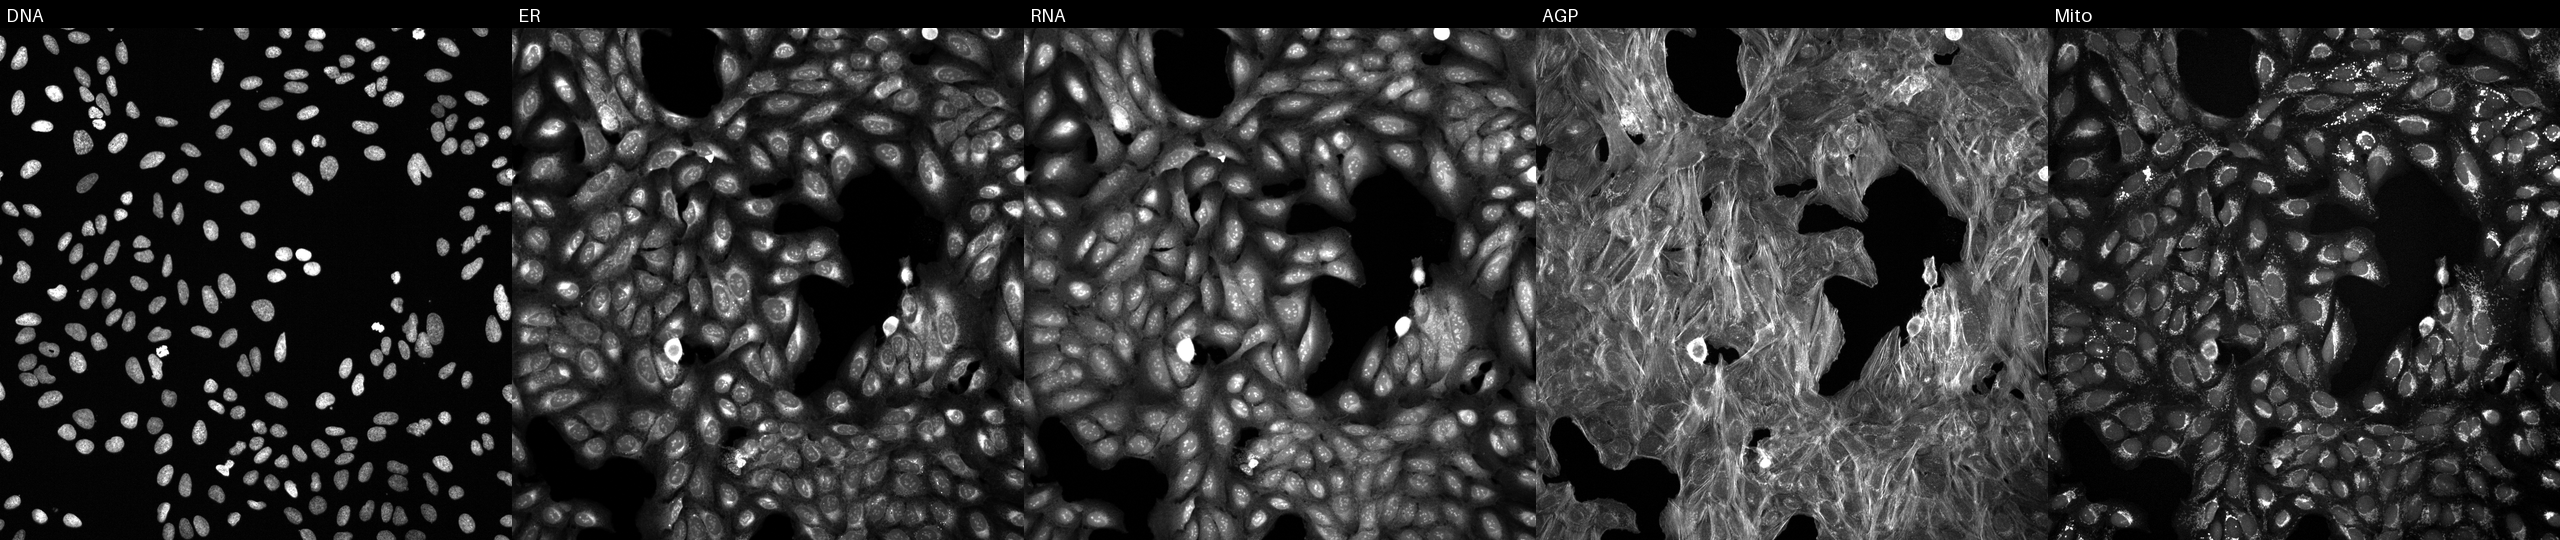
This image strip shows the five Cell Painting channels for a single field of U2OS cells perturbed with a small-molecule compound (InChIKey OJLOPKGSLYJEMD-UHFFFAOYSA-N) [SMILES: CCCCC(C)(O)CC=CC1C(O)CC(=O)C1CCCCCCC(=O)OC]. From left to right: Hoechst 33342, concanavalin A, SYTO 14, phalloidin and WGA, MitoTracker.